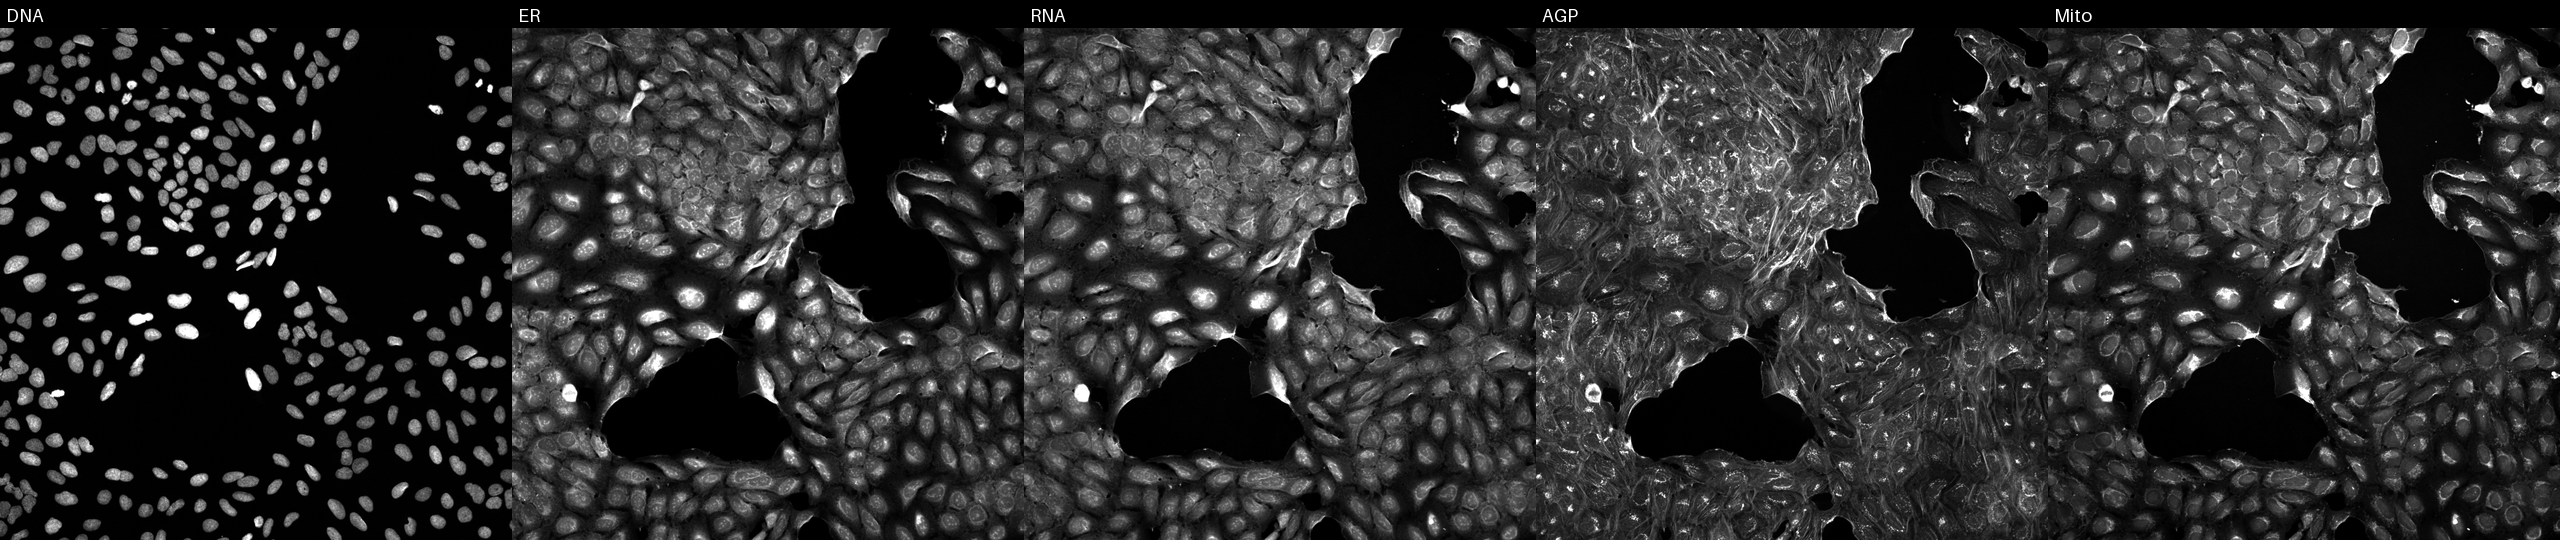
High-content fluorescence microscopy (Cell Painting). Cell line: U2OS. Perturbation: exposed to a small-molecule compound (InChIKey NTXCIUMEAPDNGT-UHFFFAOYSA-N) [SMILES: COc1ccc(Br)cc1CNC(C)c1ccccc1] (JUMP id JCP2022_061338). Channels (left→right): DNA, ER, RNA, AGP, and Mito.